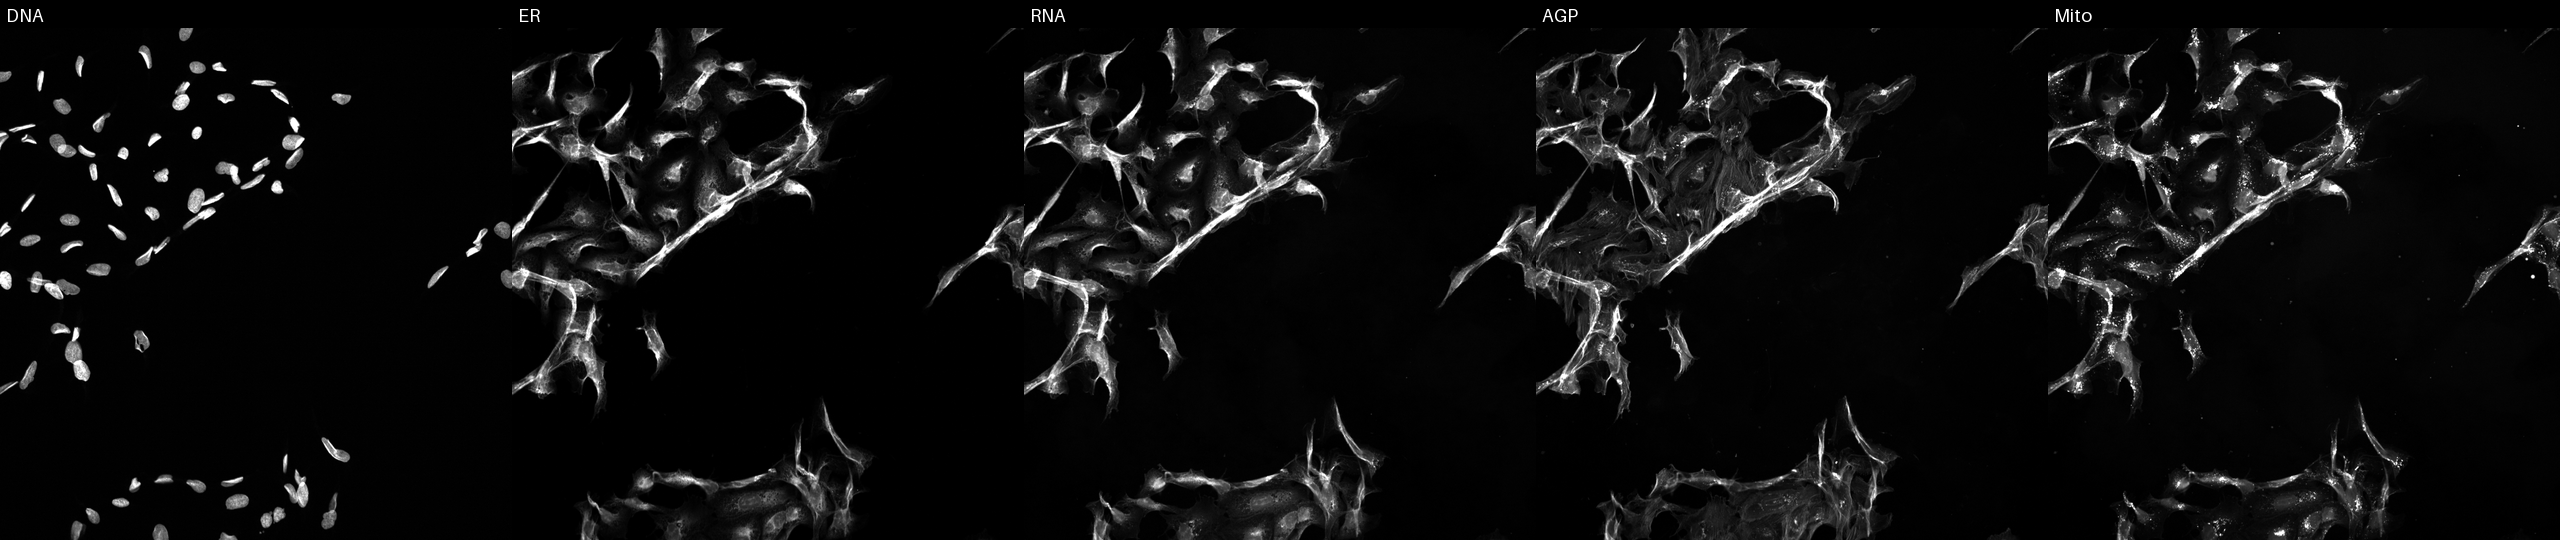
JUMP Cell Painting — TARGET2 plate. U2OS cells treated with a small-molecule compound (JUMP id JCP2022_074702). Panels show, left to right, Hoechst 33342, concanavalin A, SYTO 14, phalloidin and WGA, MitoTracker. Source 5, plate ACPJUM051, well O13.